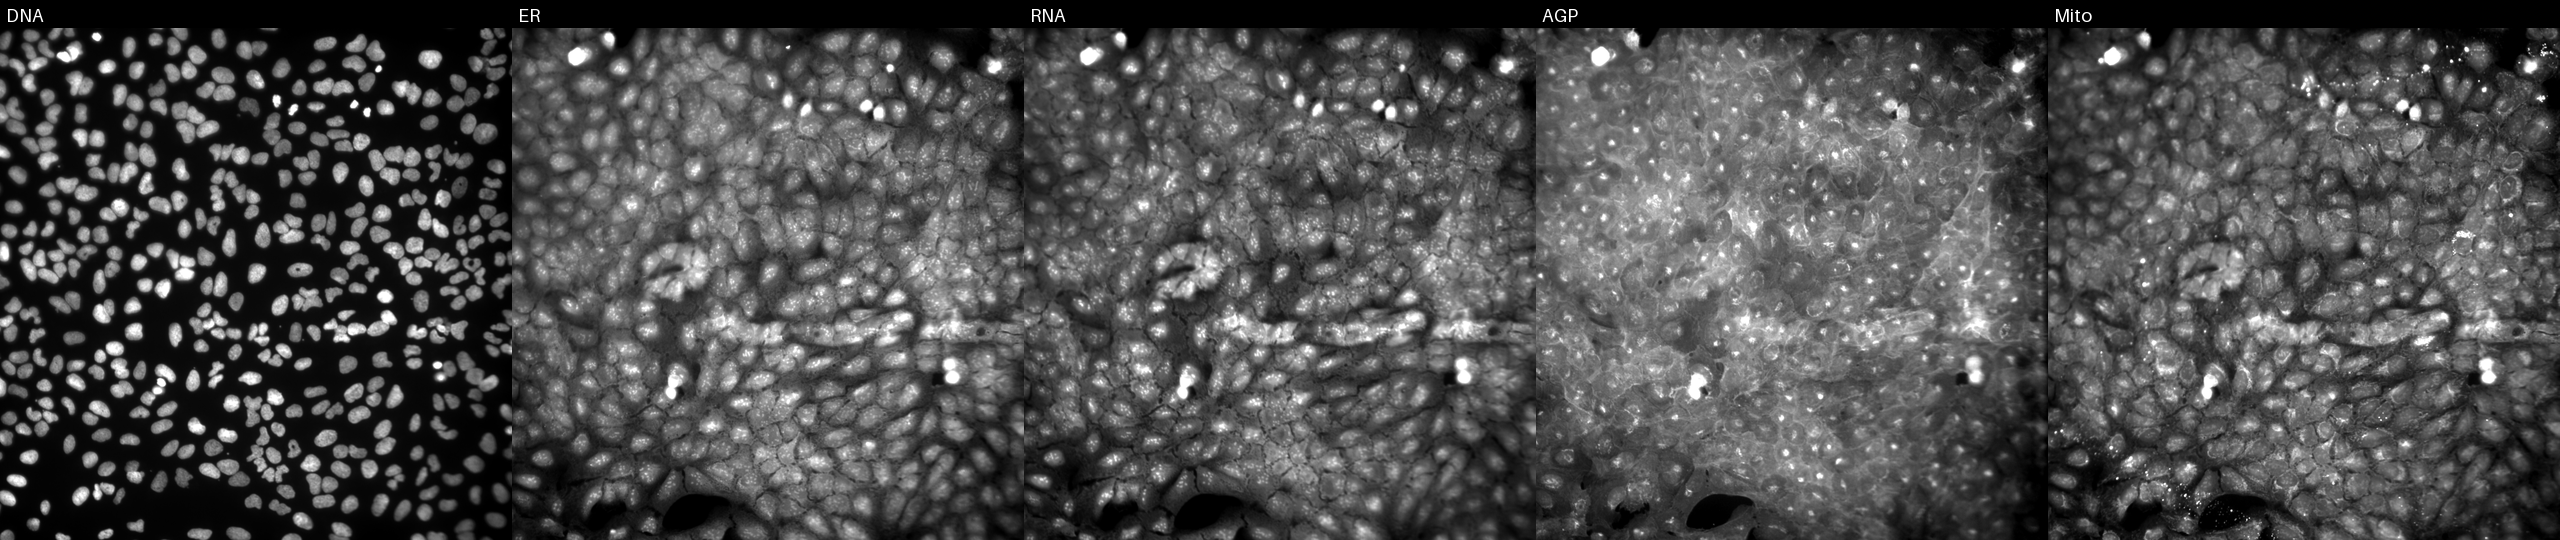
Panels show, left to right, Hoechst 33342, concanavalin A, SYTO 14, phalloidin and WGA, MitoTracker. U2OS osteosarcoma cells perturbed with a small-molecule compound (InChIKey BPKBZVSYAXDNAI-UHFFFAOYSA-N) [SMILES: C=c1[nH]n(-c2ccccc2)c(=O)c1=Cc1ccc(N2CCCC2)o1]. Cell Painting assay, JUMP-CP dataset. Source 9, plate GR00003381, well Z46.